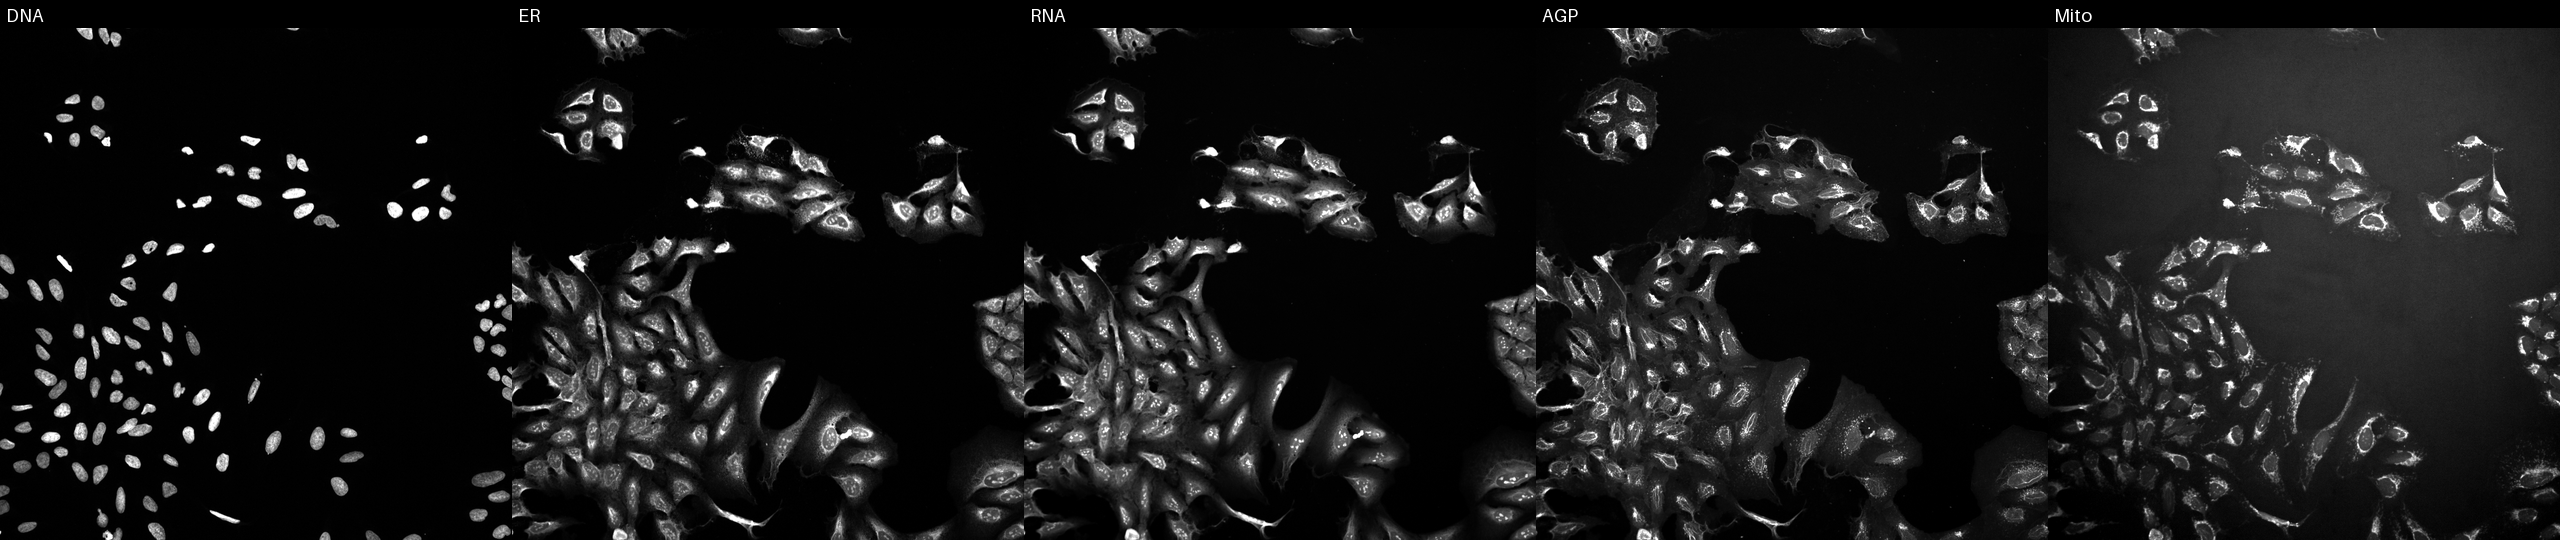
U2OS cells, Cell Painting assay, treated with a small-molecule compound (InChIKey LENZDBCJOHFCAS-UHFFFAOYSA-N) [SMILES: NC(CO)(CO)CO]. Panels show, left to right, DNA, ER, RNA, AGP, and Mito. Each panel is percentile-stretched 16-bit fluorescence.